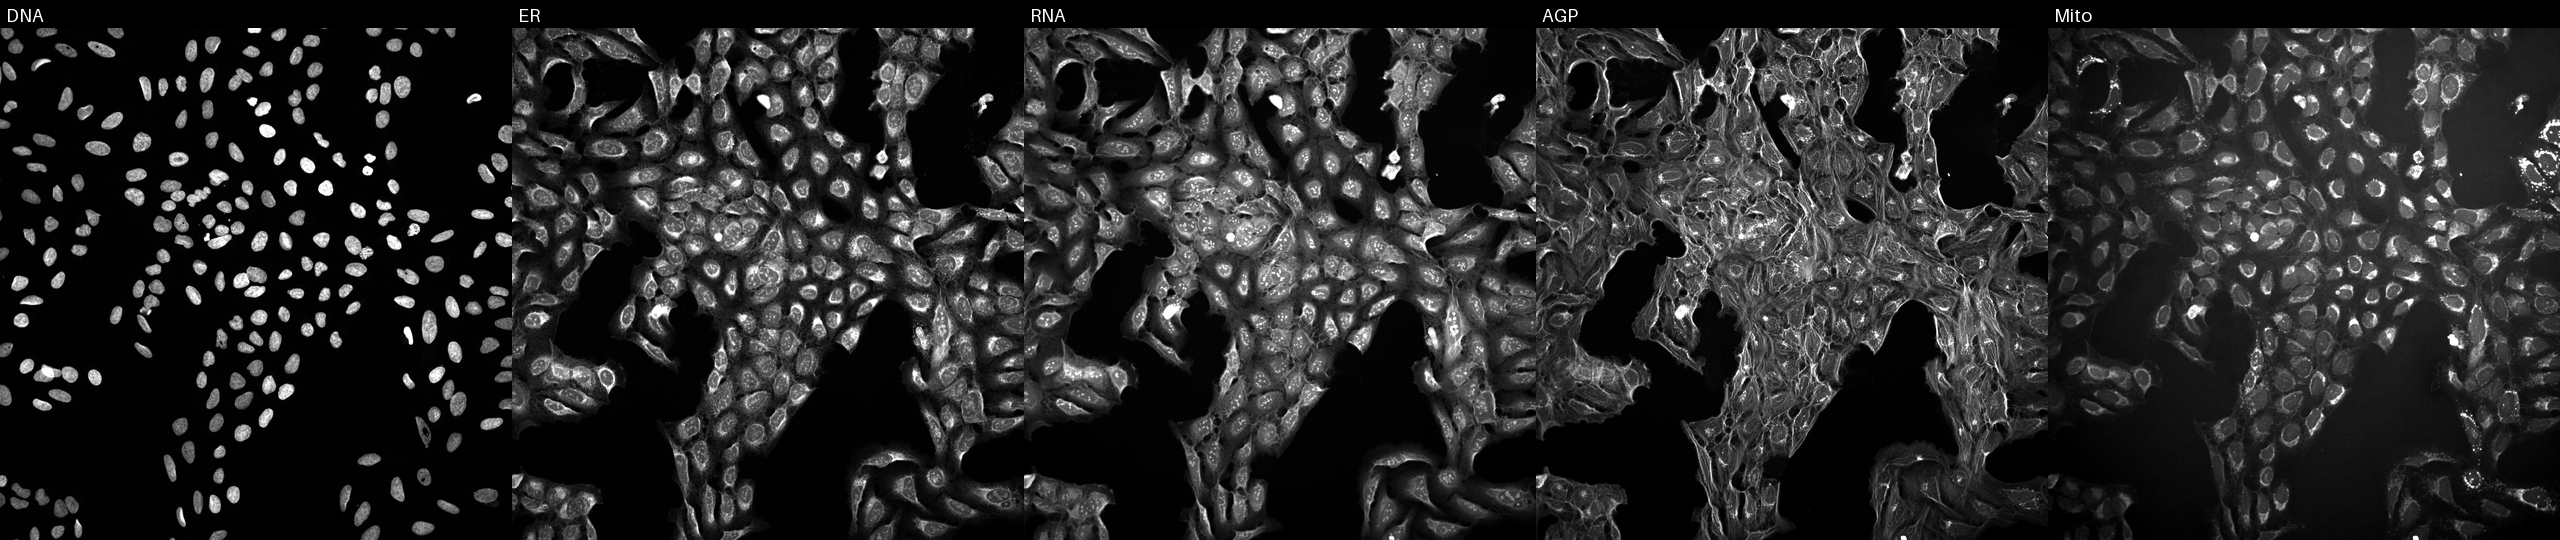
Five-channel Cell Painting image of U2OS cells exposed to a small-molecule compound (InChIKey KYNRDYCLZOJRMX-UHFFFAOYSA-N) (JUMP id JCP2022_047812). The five panels, left to right, show Hoechst 33342, concanavalin A, SYTO 14, phalloidin and WGA, MitoTracker. Source 10, plate Dest210531-152324, well P03.